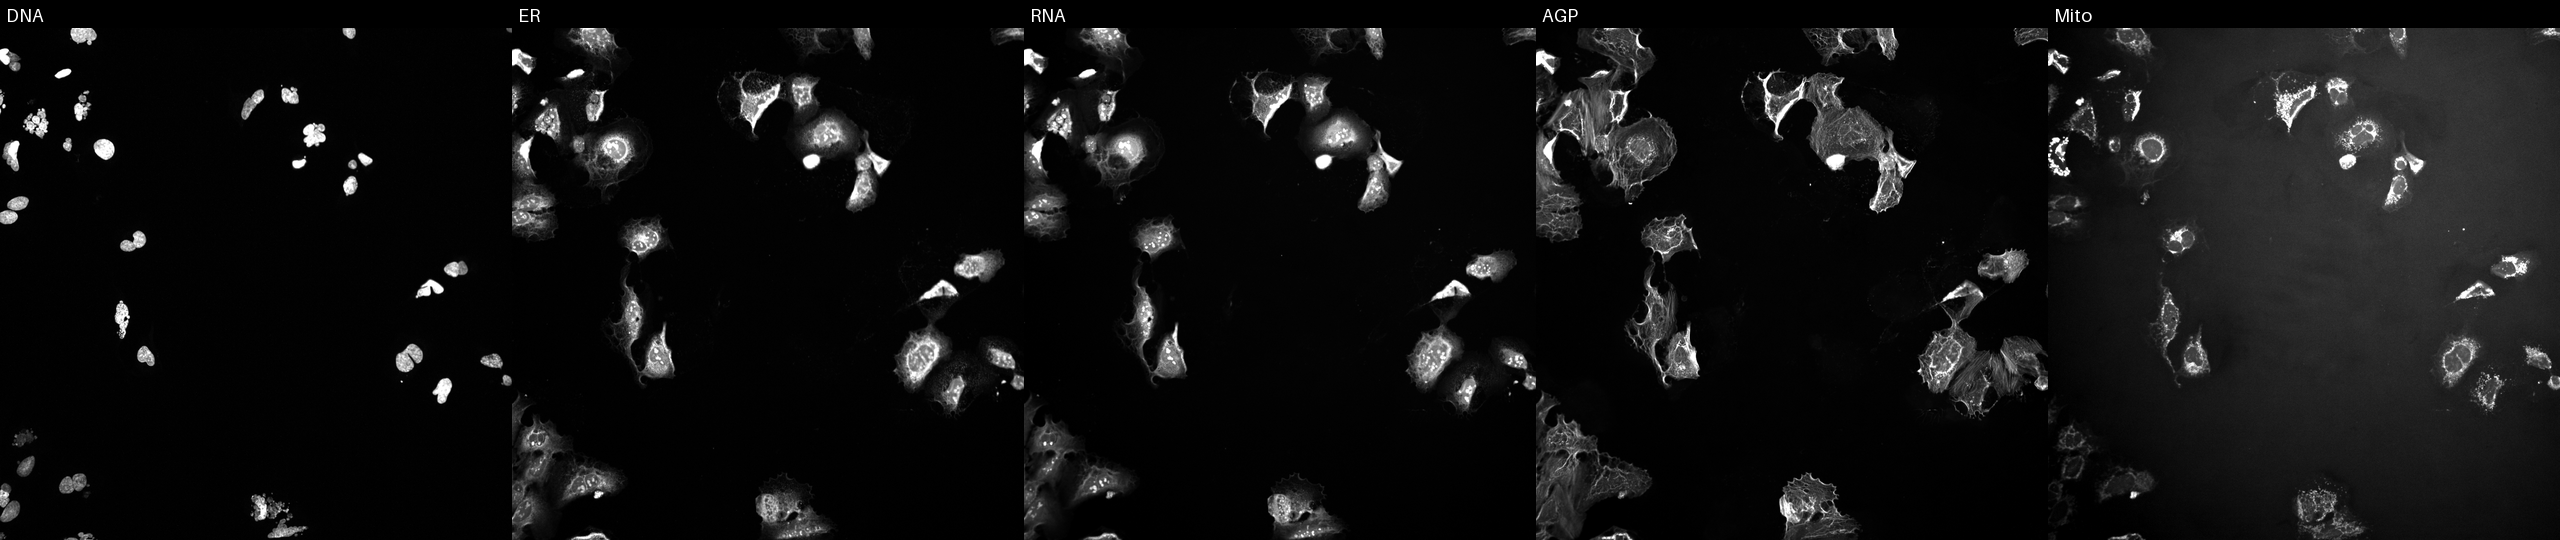
JUMP Cell Painting — TARGET2 plate. U2OS cells exposed to a small-molecule compound (InChIKey CMYHZFCJPORPHY-UHFFFAOYSA-N). Channels (left→right): Hoechst 33342, concanavalin A, SYTO 14, phalloidin and WGA, MitoTracker. Source 10, plate Dest210726-160150, well I16.